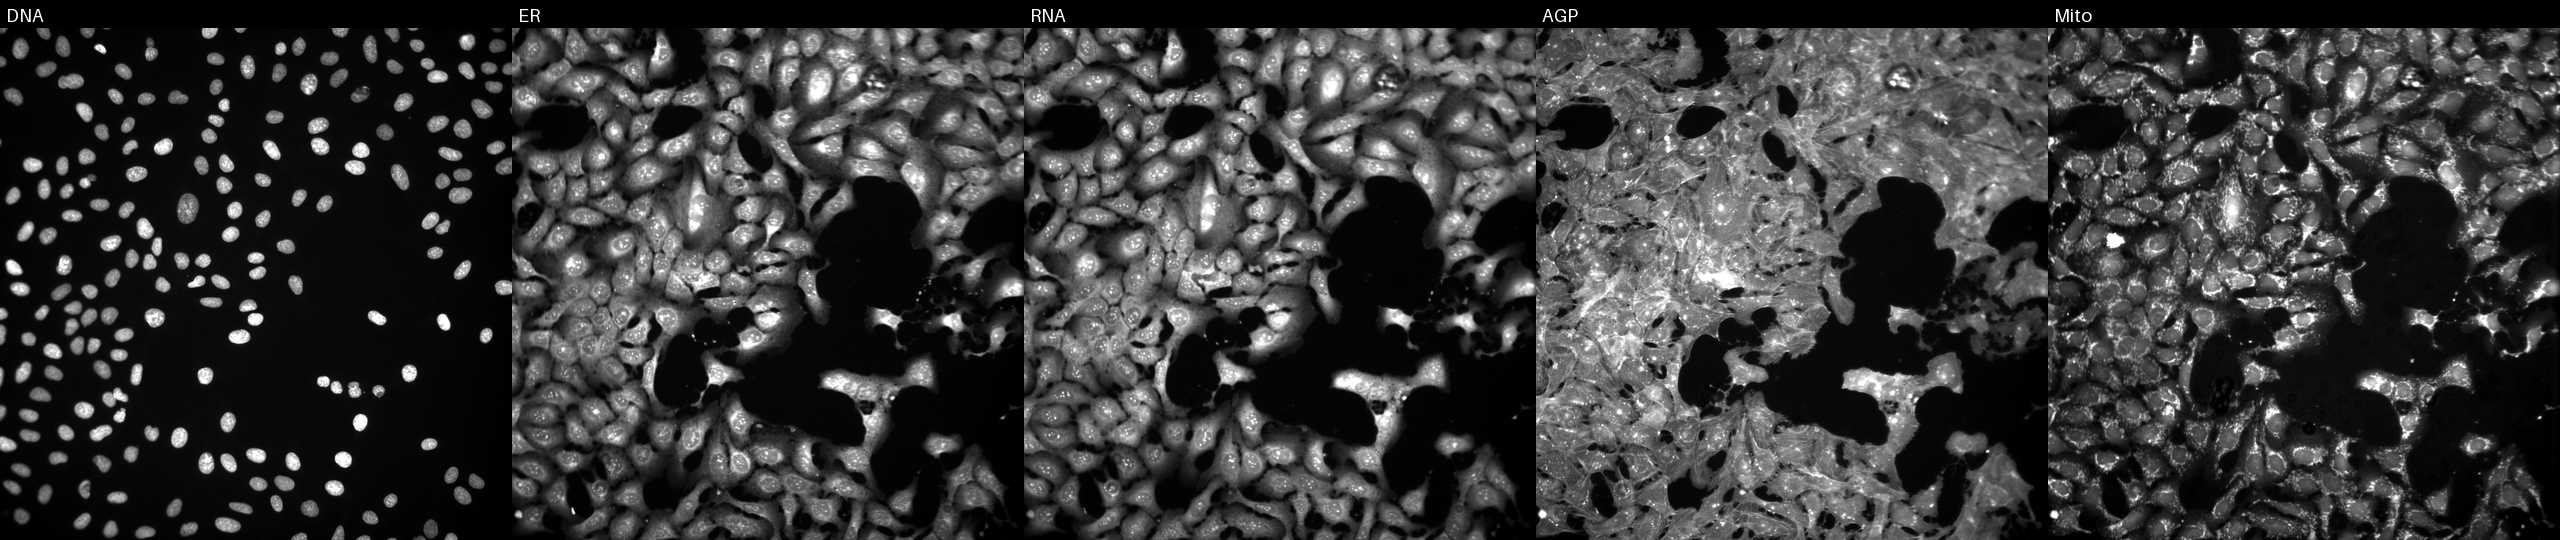
The five panels, left to right, show Hoechst 33342, concanavalin A, SYTO 14, phalloidin and WGA, MitoTracker. U2OS osteosarcoma cells treated with FK-866 (positive-control compound) (JUMP id JCP2022_046054). Cell Painting assay, JUMP-CP dataset.